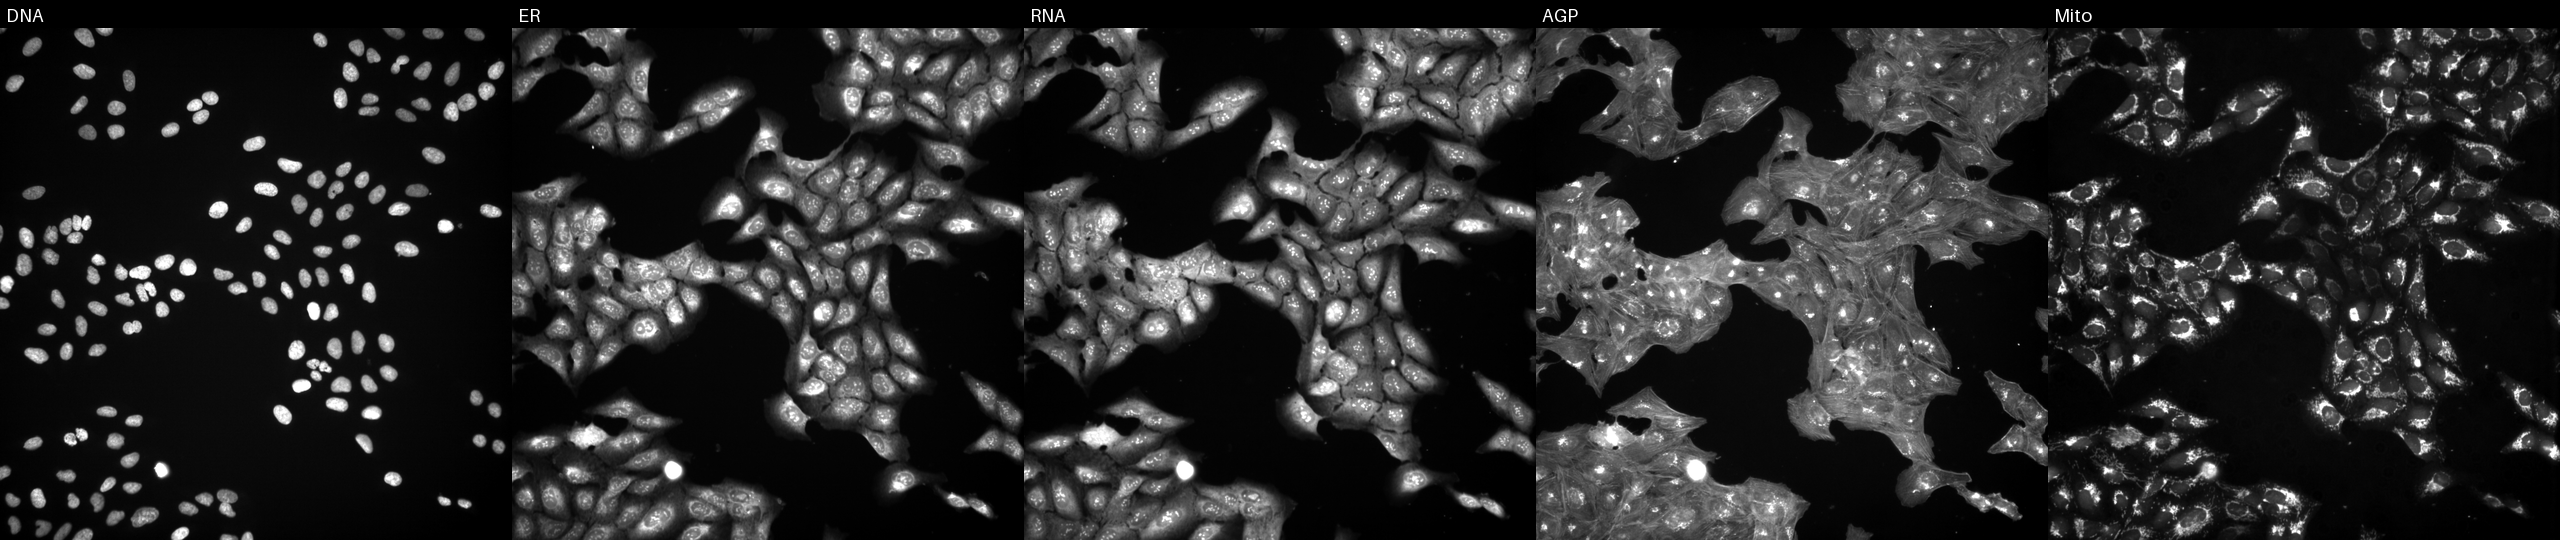
High-content fluorescence microscopy (Cell Painting). Cell line: U2OS. Perturbation: untreated (empty-well control) (JUMP id JCP2022_999999). Channels (left→right): DNA (nuclei); ER (endoplasmic reticulum); RNA (nucleoli and cytoplasmic RNA); AGP (actin cytoskeleton, Golgi, and plasma membrane); Mito (mitochondria).